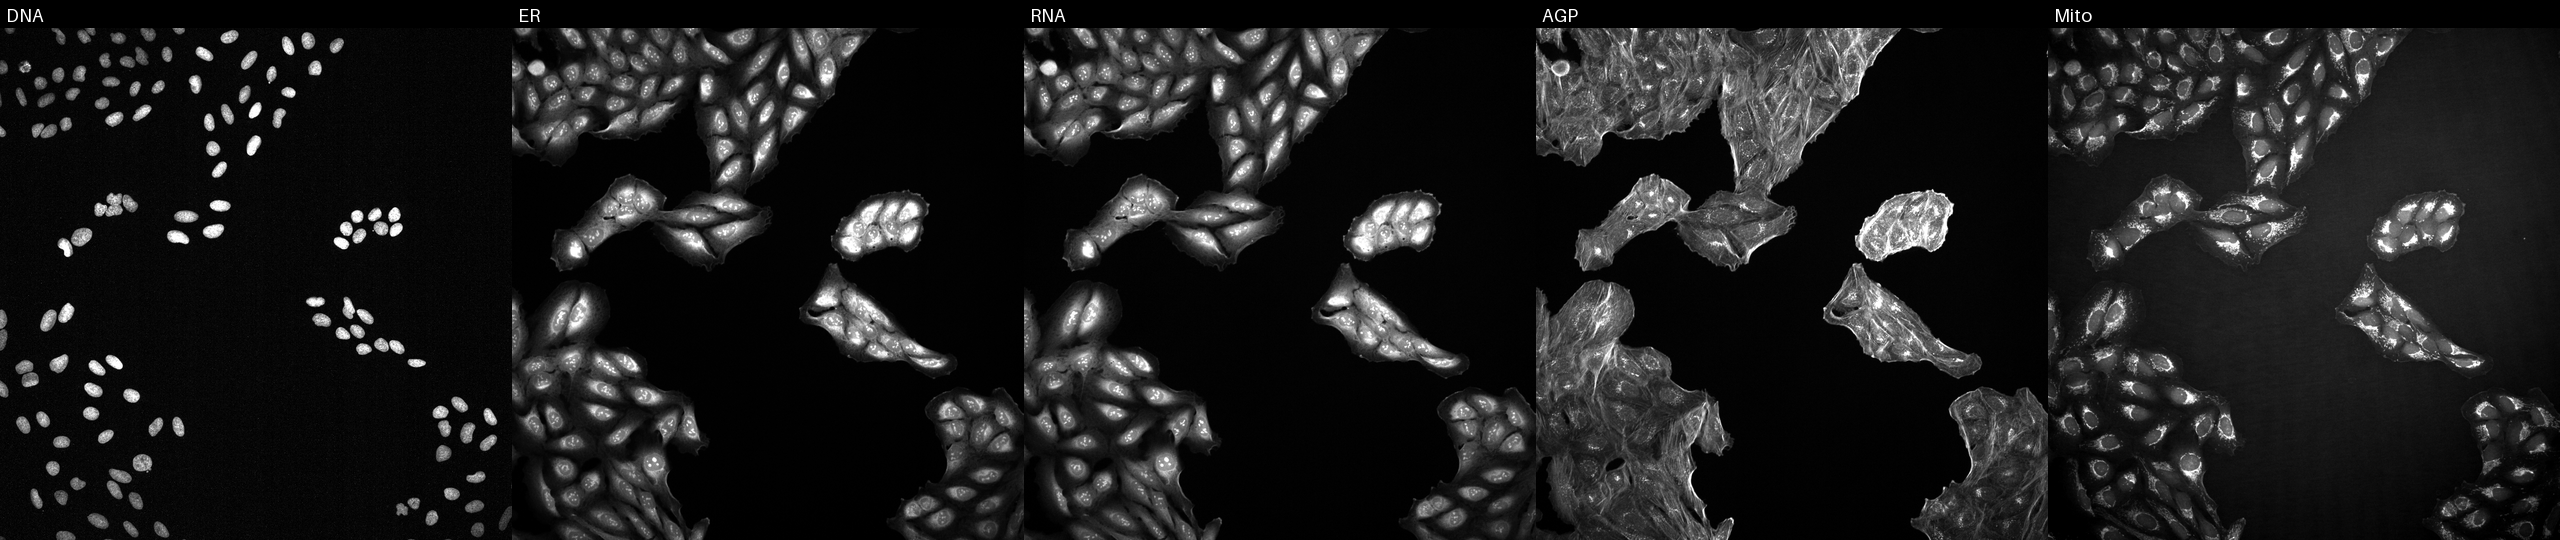
JUMP Cell Painting — TARGET2 plate. U2OS cells treated with DMSO vehicle only (negative control) (JUMP id JCP2022_033924). From left to right: DNA, ER, RNA, AGP, and Mito.